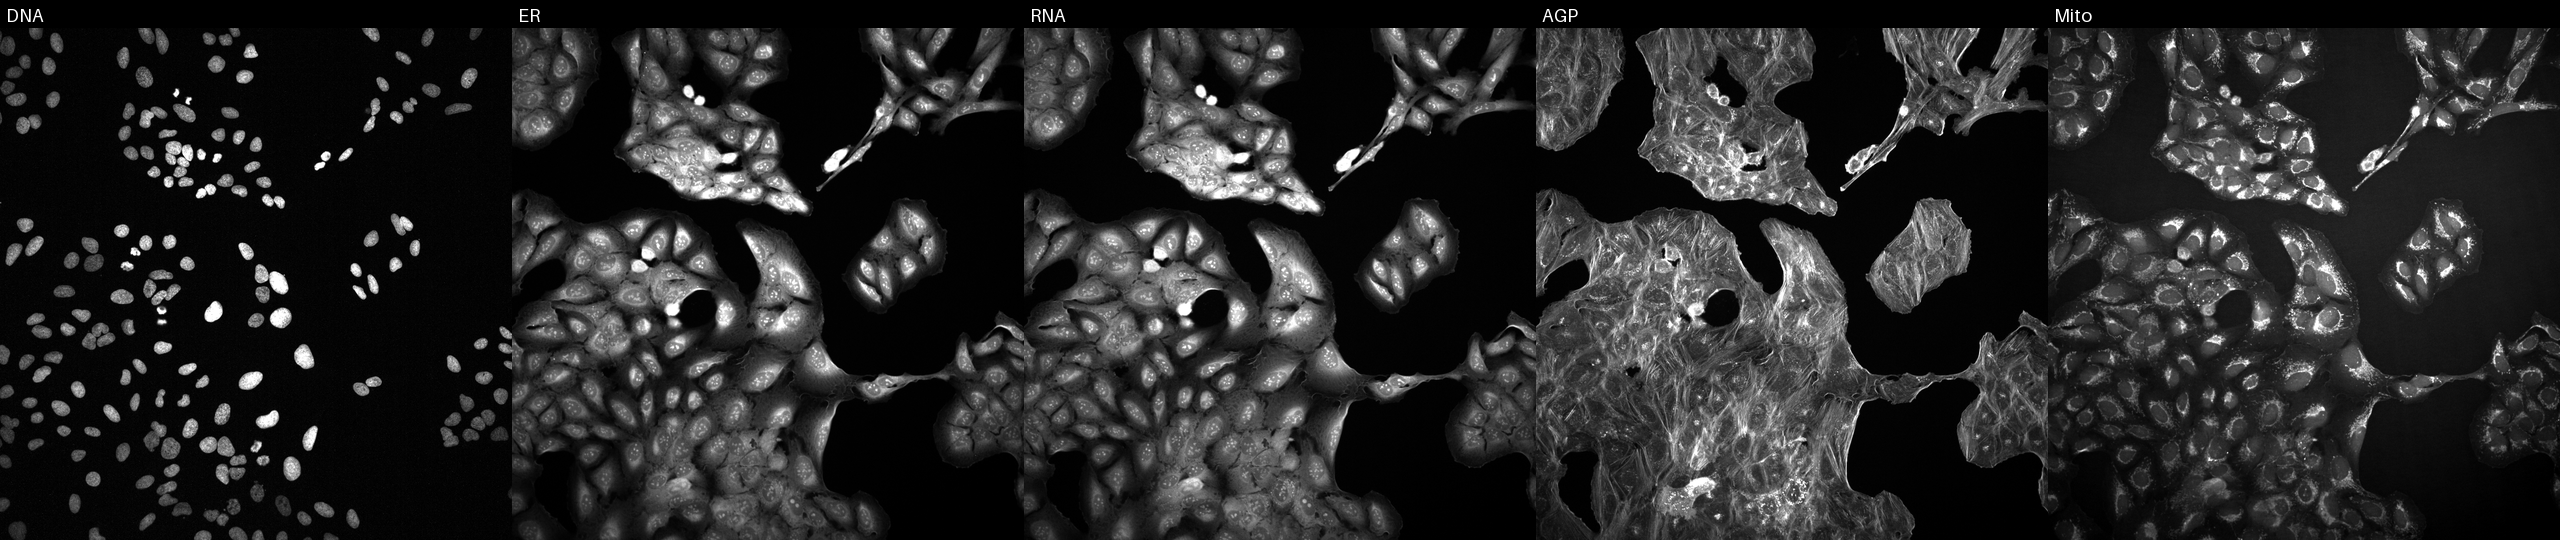
From left to right: DNA (nuclei); ER (endoplasmic reticulum); RNA (nucleoli and cytoplasmic RNA); AGP (actin cytoskeleton, Golgi, and plasma membrane); Mito (mitochondria). U2OS osteosarcoma cells with an unidentified perturbation (not annotated in JUMP metadata). Cell Painting assay, JUMP-CP dataset.